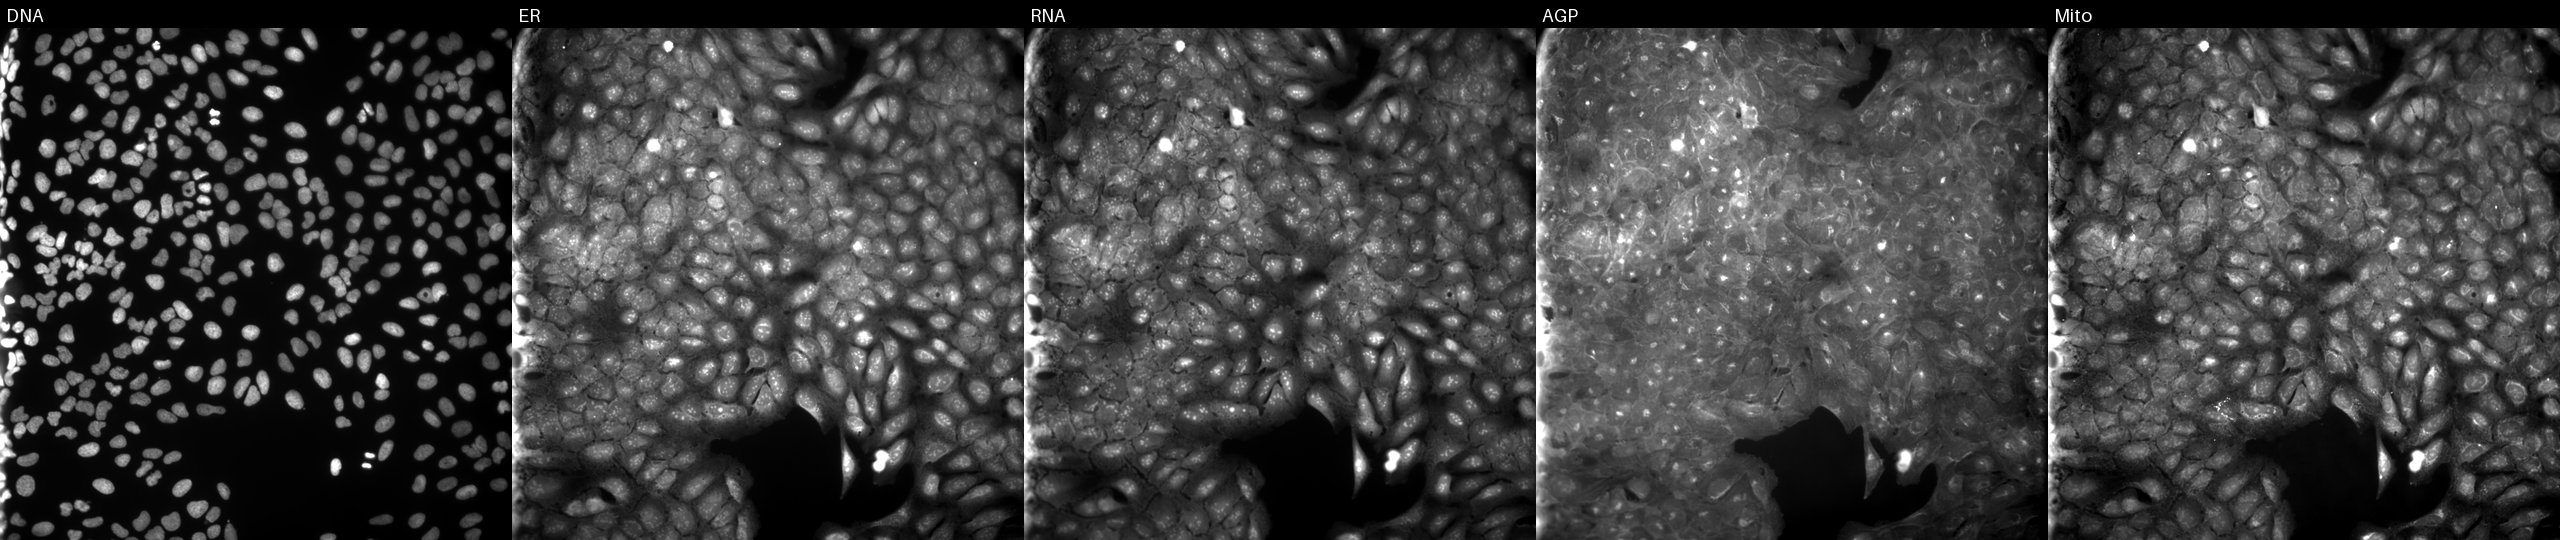
Five-channel Cell Painting image of U2OS cells treated with a small-molecule compound. The five panels, left to right, show DNA, ER, RNA, AGP, and Mito. Source 9, plate GR00003381, well U10.